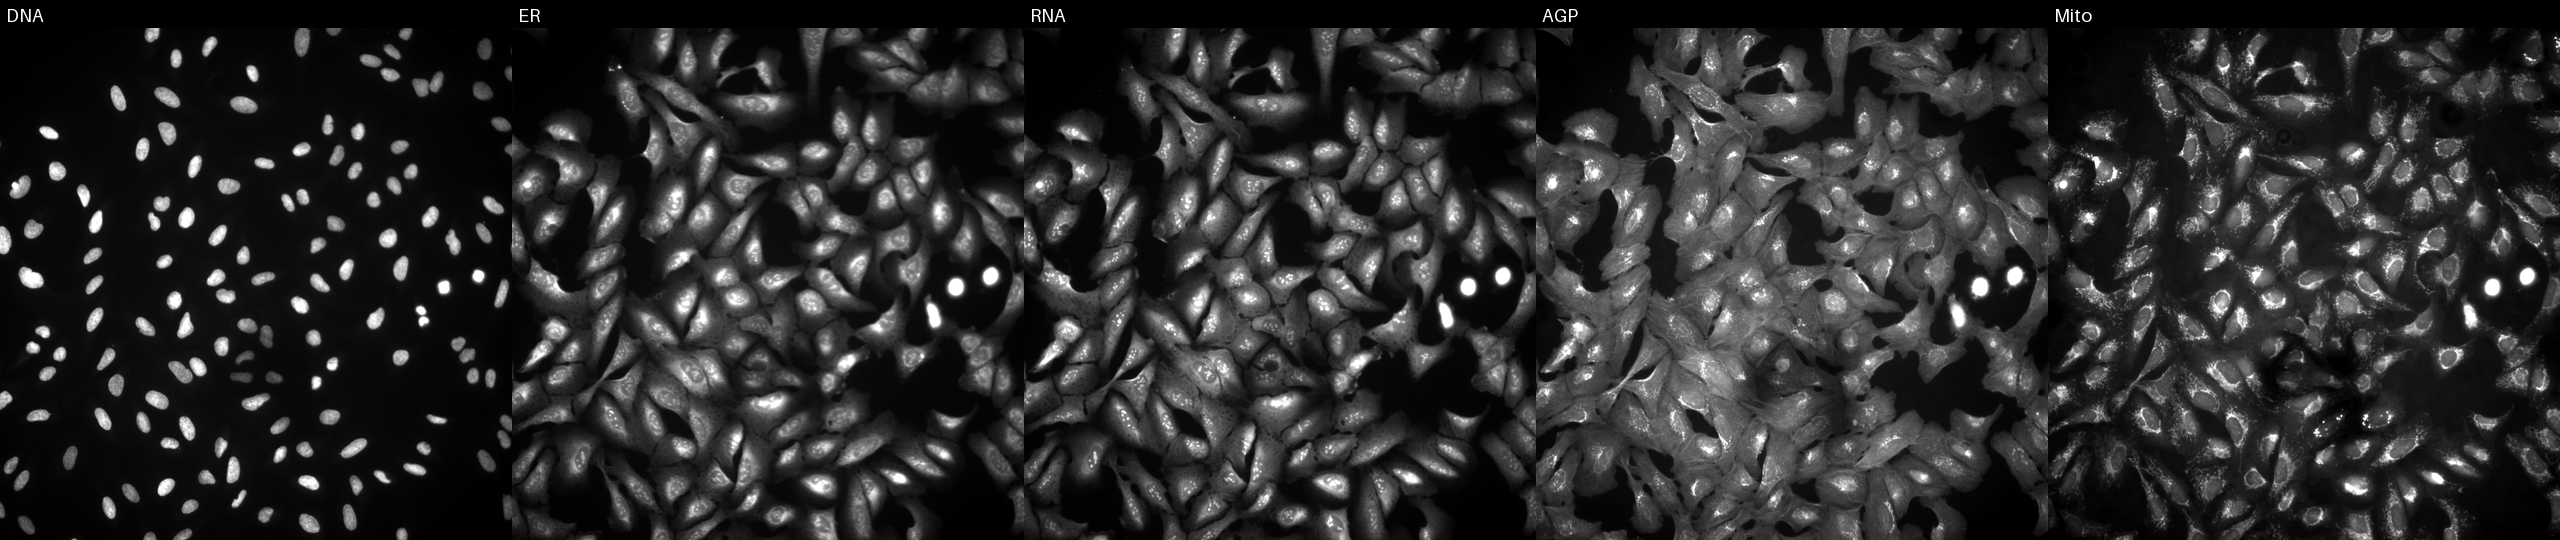
JUMP Cell Painting — ORF plate. U2OS cells with PCDH10 overexpressed (ORF) (JUMP id JCP2022_908168). Channels (left→right): DNA (nuclei); ER (endoplasmic reticulum); RNA (nucleoli and cytoplasmic RNA); AGP (actin cytoskeleton, Golgi, and plasma membrane); Mito (mitochondria).